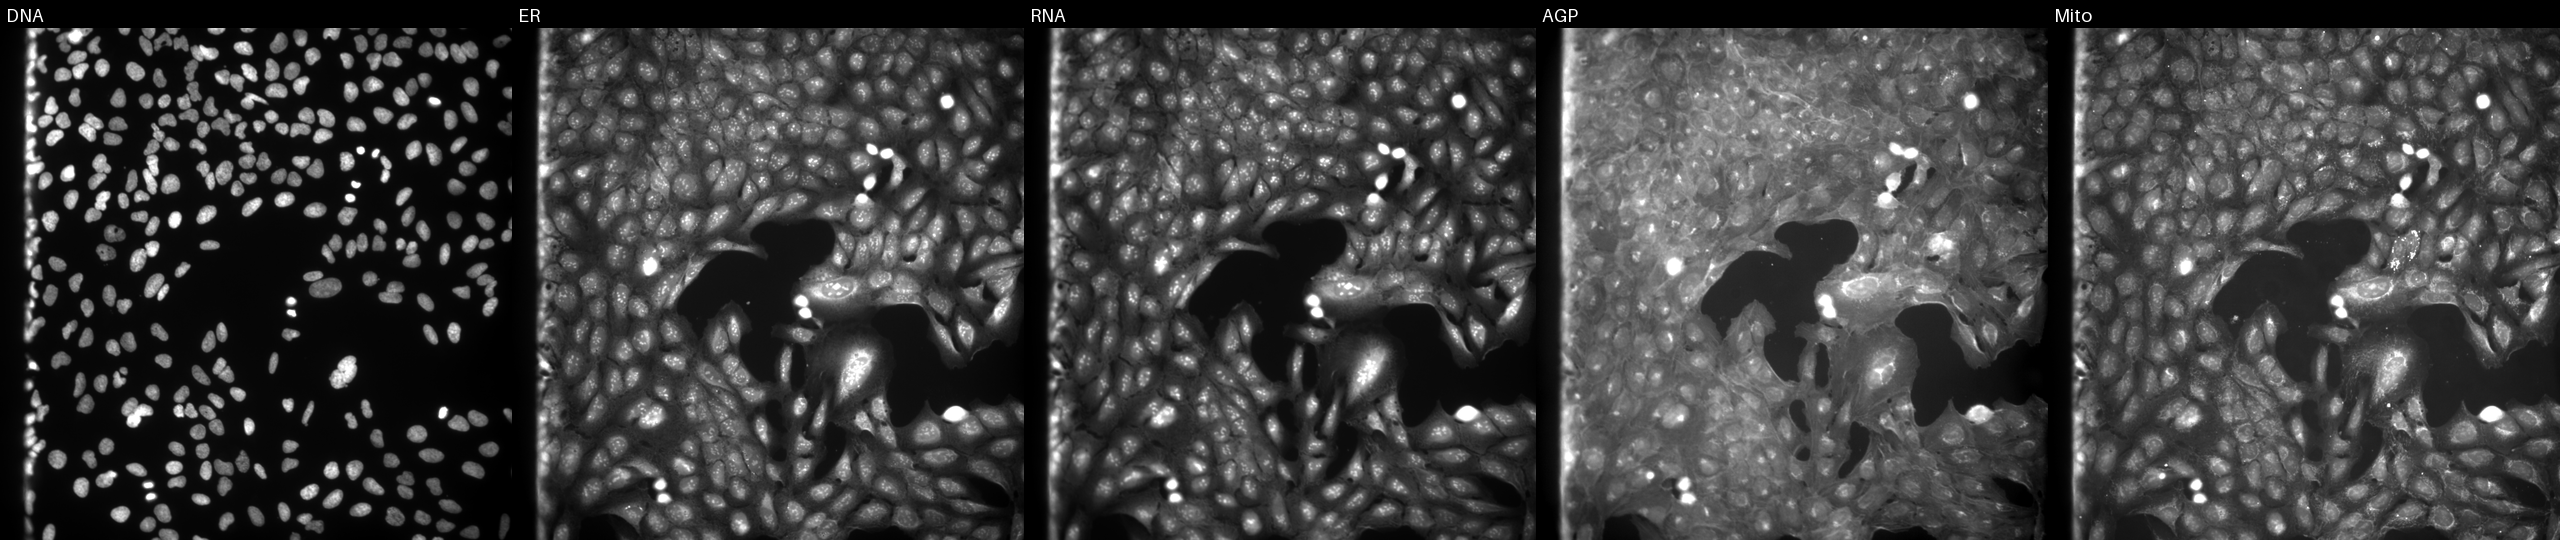
JUMP Cell Painting — COMPOUND plate. U2OS cells treated with a small-molecule compound (InChIKey TWDLVCXZJMHDQS-UHFFFAOYSA-N). From left to right: DNA, ER, RNA, AGP, and Mito. Source 9, plate GR00003382, well G10.